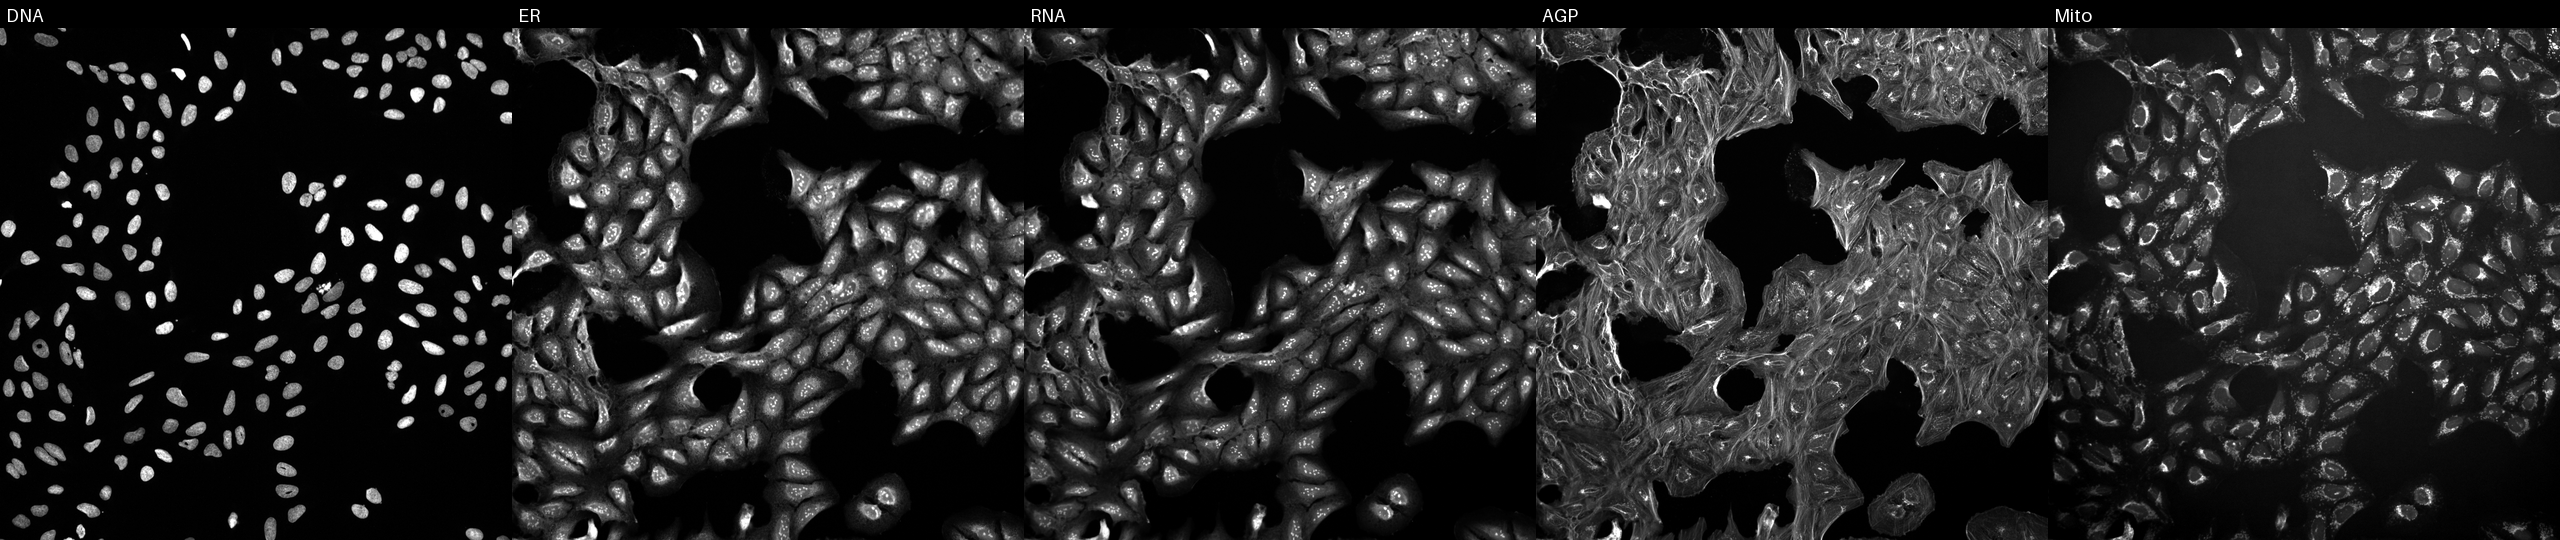
From left to right: DNA (nuclei); ER (endoplasmic reticulum); RNA (nucleoli and cytoplasmic RNA); AGP (actin cytoskeleton, Golgi, and plasma membrane); Mito (mitochondria). U2OS osteosarcoma cells treated with a small-molecule compound (InChIKey GVJHHUAWPYXKBD-UHFFFAOYSA-N). Cell Painting assay, JUMP-CP dataset. Source 10, plate Dest210726-160150, well G09.